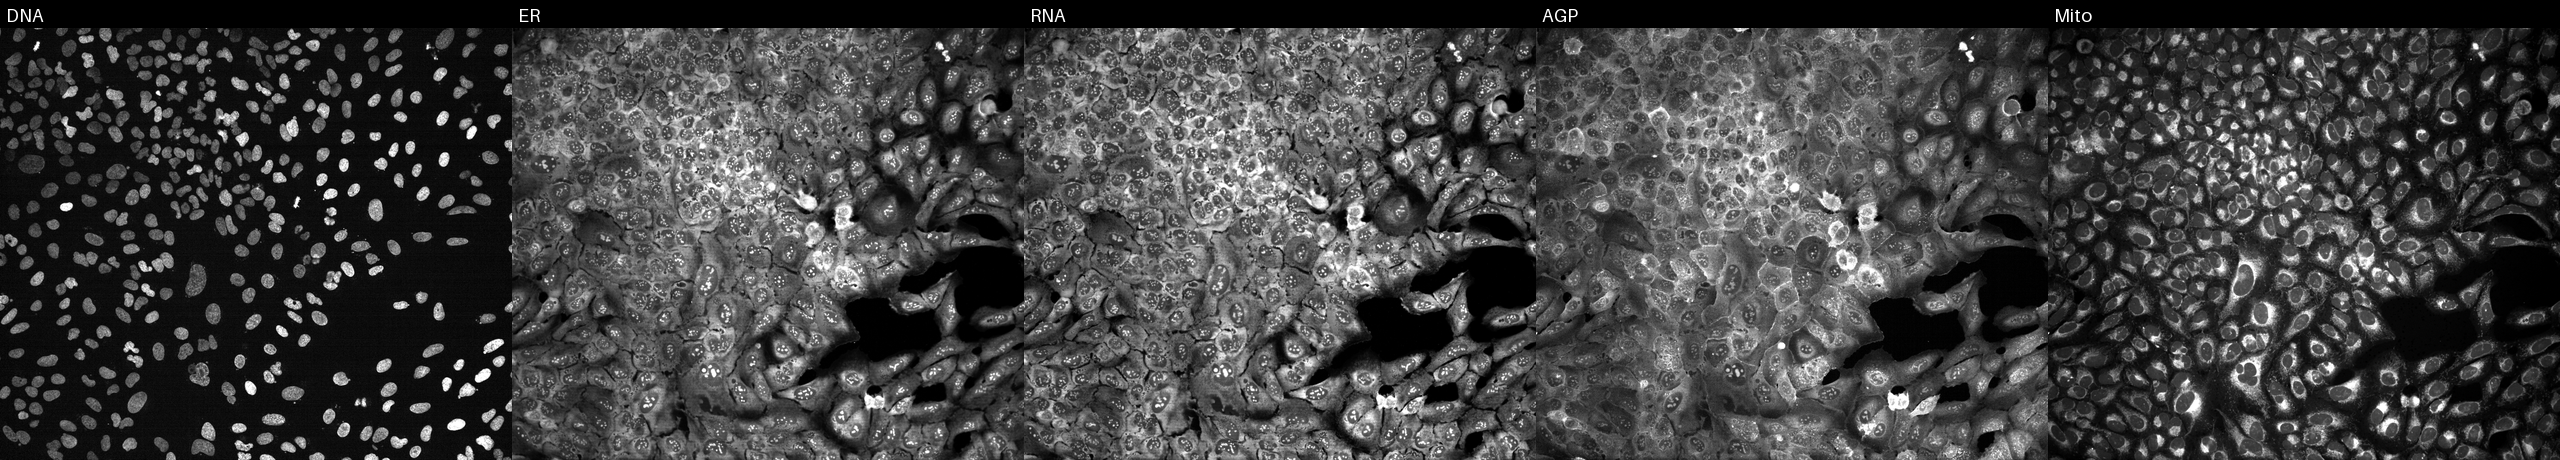
JUMP Cell Painting — CRISPR plate. U2OS cells with PLB1 knocked out by CRISPR. From left to right: Hoechst 33342, concanavalin A, SYTO 14, phalloidin and WGA, MitoTracker.